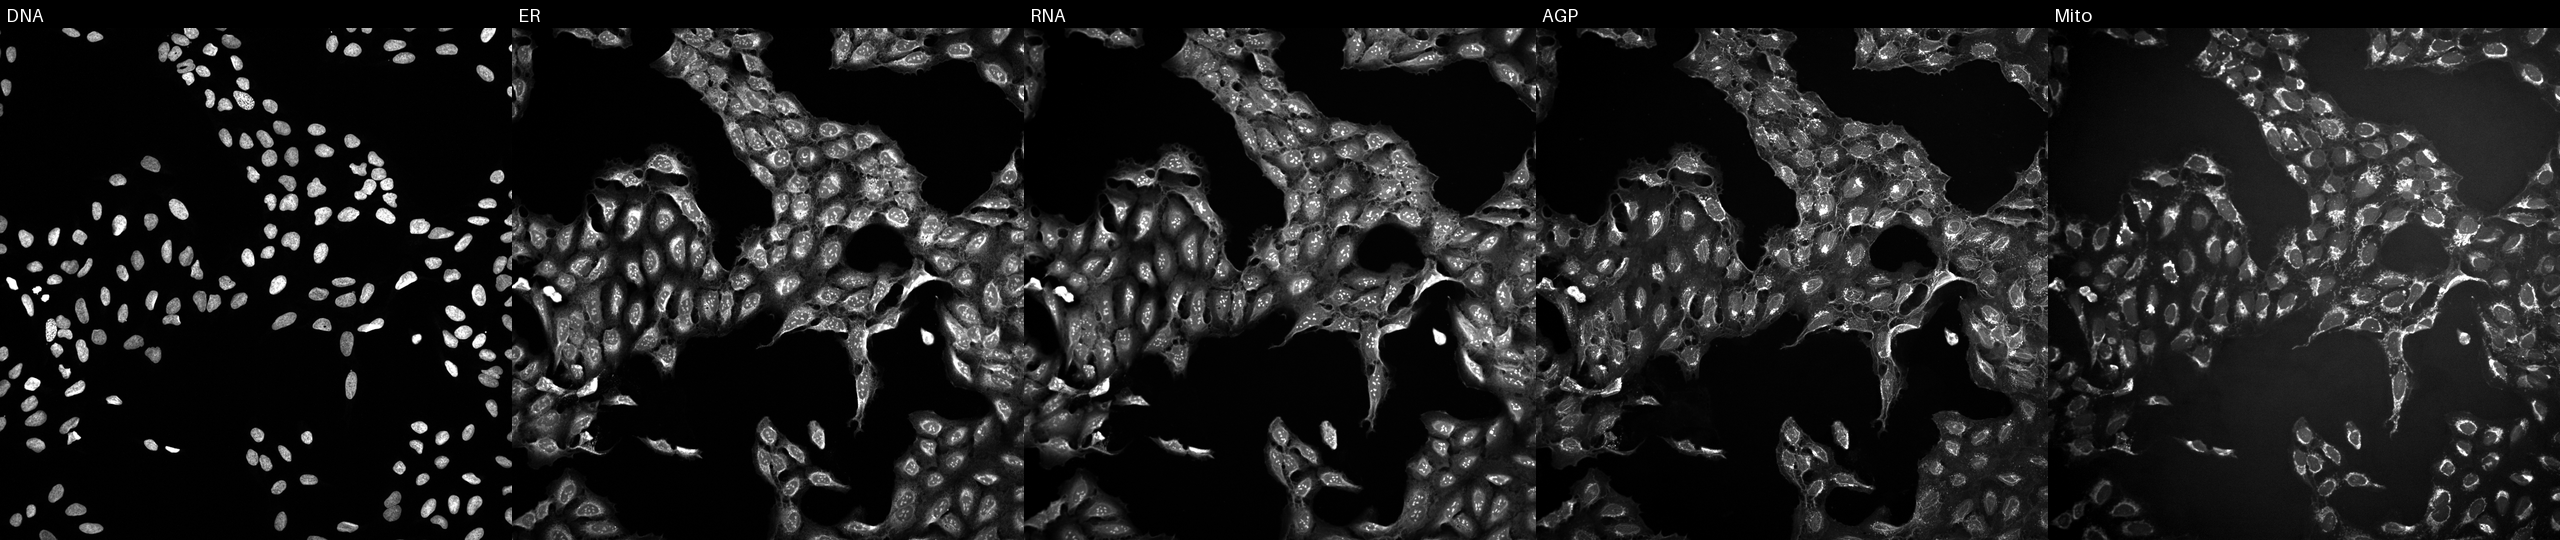
High-content fluorescence microscopy (Cell Painting). Cell line: U2OS. Perturbation: treated with a small-molecule compound (InChIKey QUGDTMONBLMLLD-UHFFFAOYSA-N). From left to right: DNA, ER, RNA, AGP, and Mito. Source 10, plate Dest210803-153958, well P17.